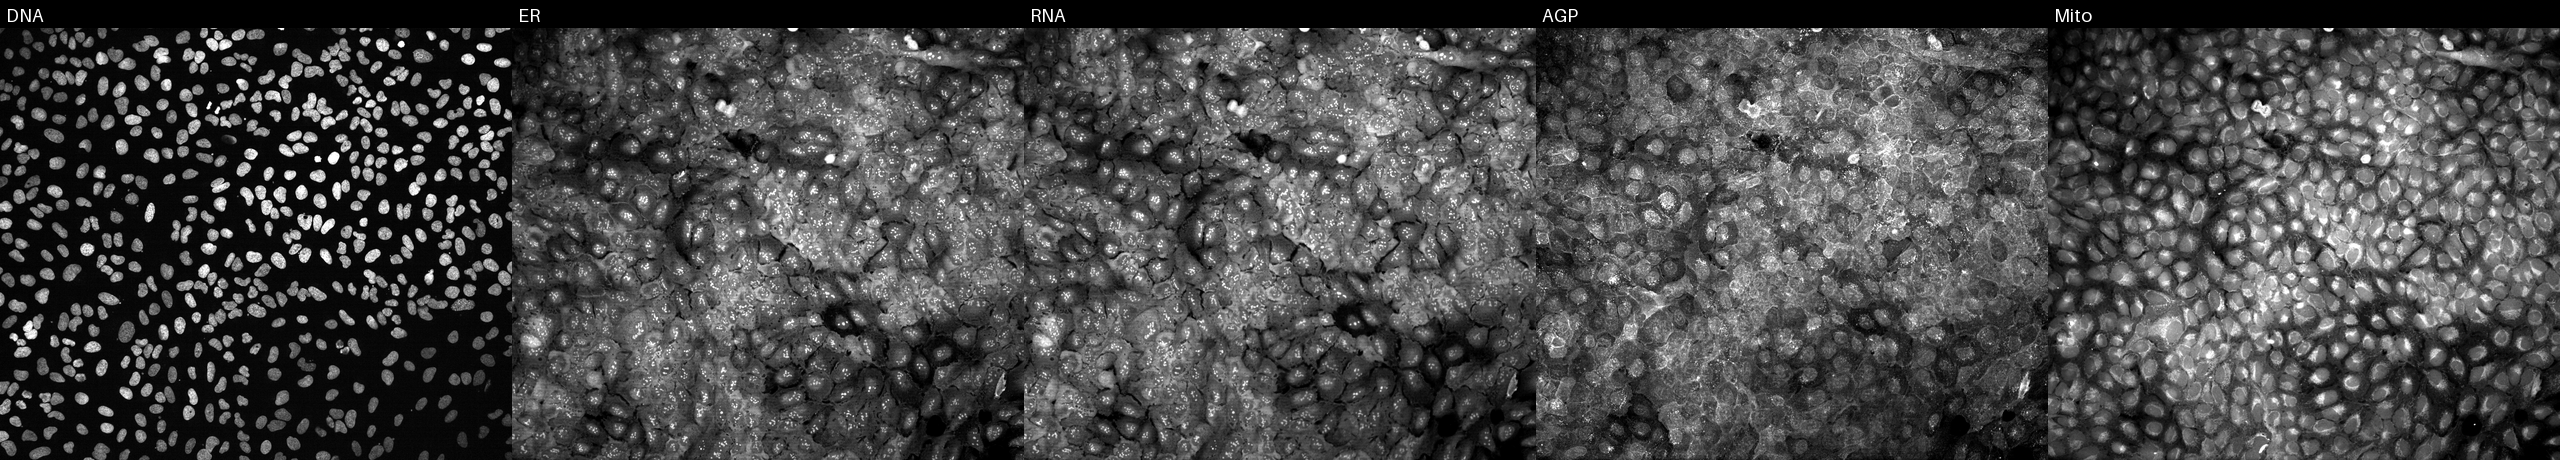
This image strip shows the five Cell Painting channels for a single field of U2OS cells following CRISPR knockout of MPP6 (JUMP id JCP2022_804257). The five panels, left to right, show DNA (nuclei); ER (endoplasmic reticulum); RNA (nucleoli and cytoplasmic RNA); AGP (actin cytoskeleton, Golgi, and plasma membrane); Mito (mitochondria). Source 13, plate CP-CC9-R1-01, well K14.